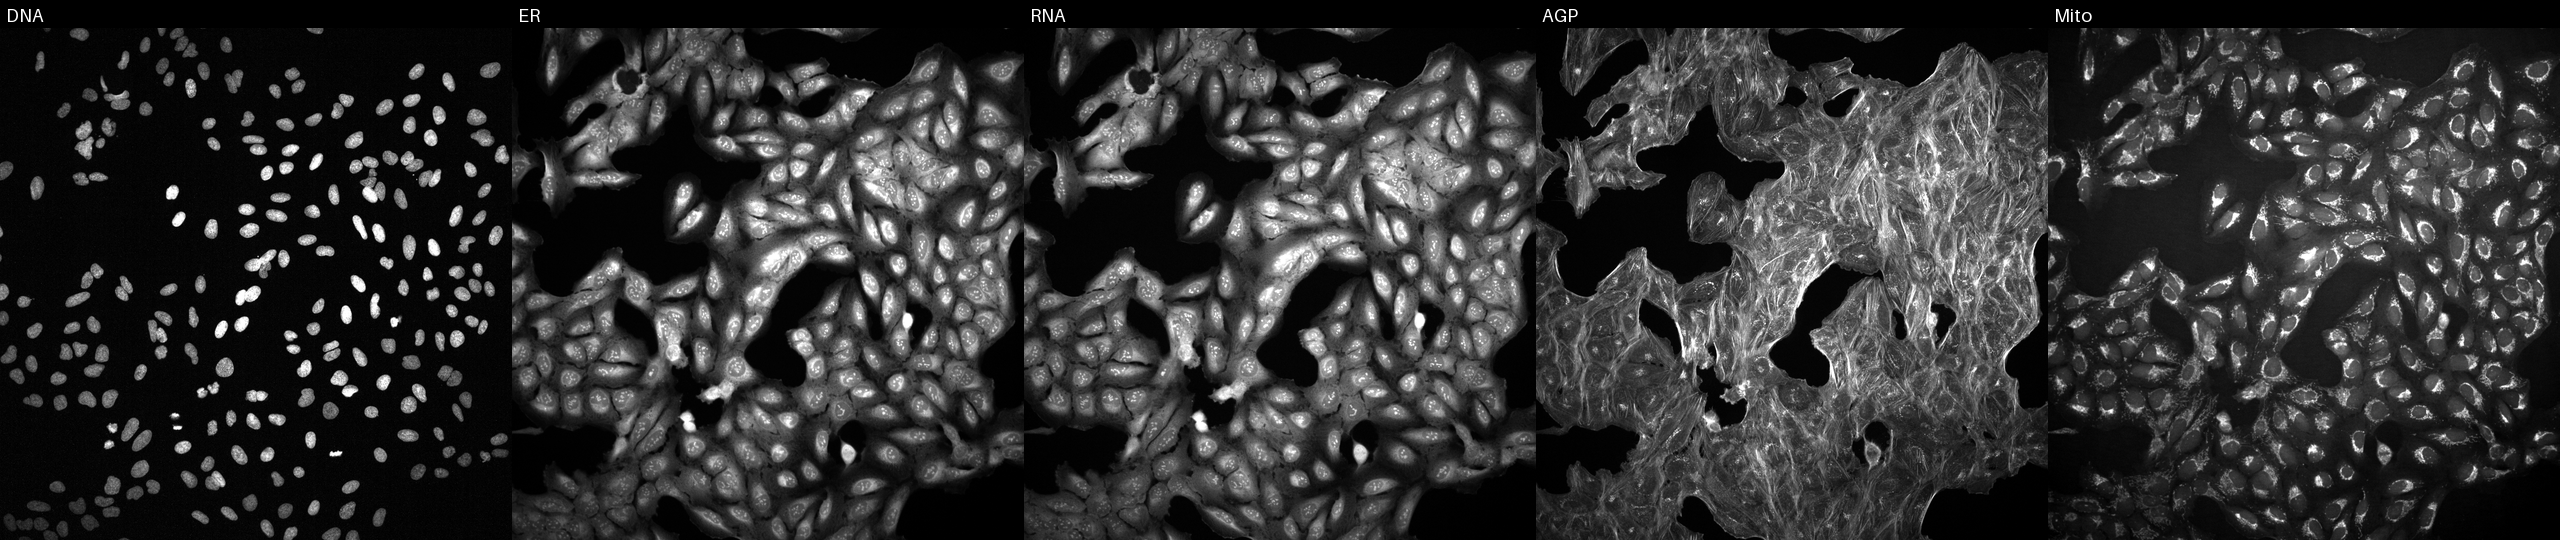
This image strip shows the five Cell Painting channels for a single field of U2OS cells treated with a small-molecule compound (InChIKey PFHDWRIVDDIFRP-UHFFFAOYSA-N) [SMILES: CCC(CC)n1ccc2c(C(=O)NCc3c(C)cc(C)[nH]c3=O)cc(C#N)cc21] (JUMP id JCP2022_068238). Channels (left→right): DNA (nuclei); ER (endoplasmic reticulum); RNA (nucleoli and cytoplasmic RNA); AGP (actin cytoskeleton, Golgi, and plasma membrane); Mito (mitochondria).